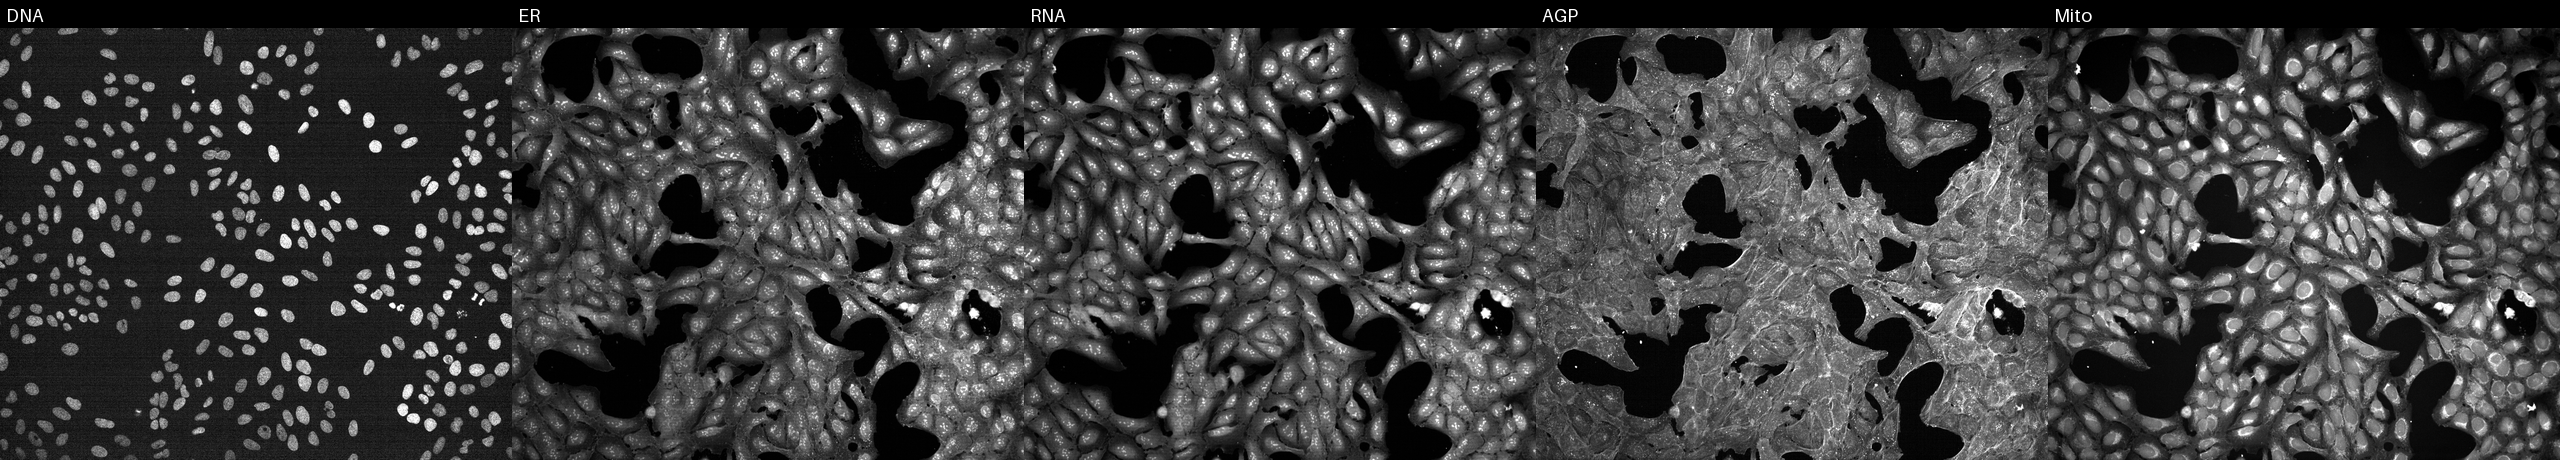
JUMP Cell Painting — TARGET2 plate. U2OS cells perturbed with a small-molecule compound (InChIKey NXNKJLOEGWSJGI-UHFFFAOYSA-N) (JUMP id JCP2022_062023). From left to right: DNA, ER, RNA, AGP, and Mito.